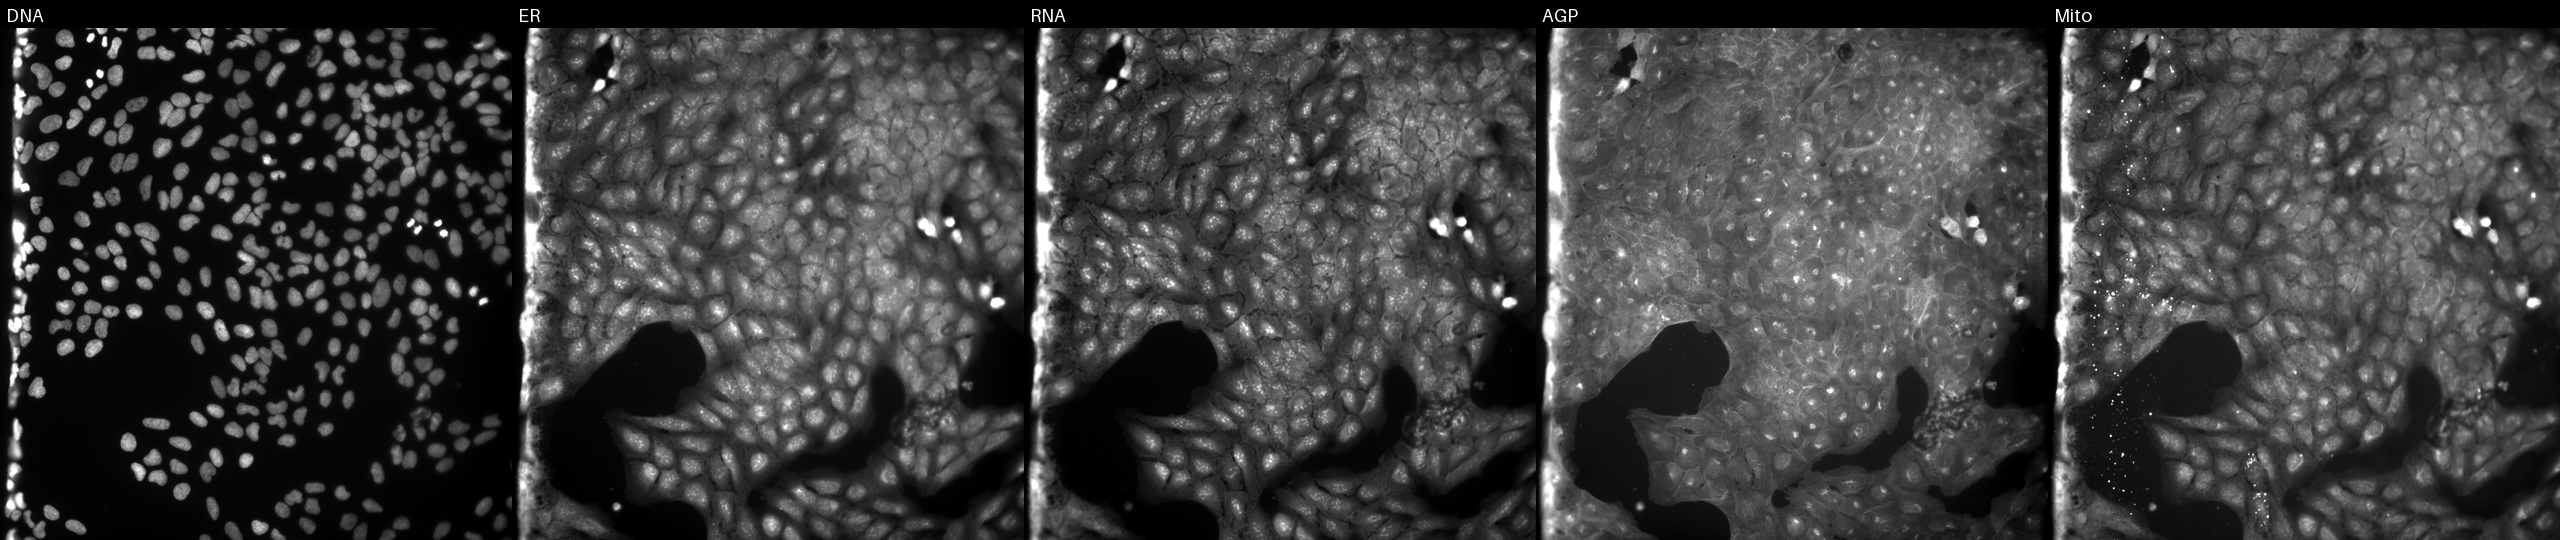
High-content fluorescence microscopy (Cell Painting). Cell line: U2OS. Perturbation: perturbed with a small-molecule compound (InChIKey LRKPFEMTCNKJSS-UHFFFAOYSA-N) (JUMP id JCP2022_051272). From left to right: DNA (nuclei); ER (endoplasmic reticulum); RNA (nucleoli and cytoplasmic RNA); AGP (actin cytoskeleton, Golgi, and plasma membrane); Mito (mitochondria). Source 9, plate GR00003381, well N03.